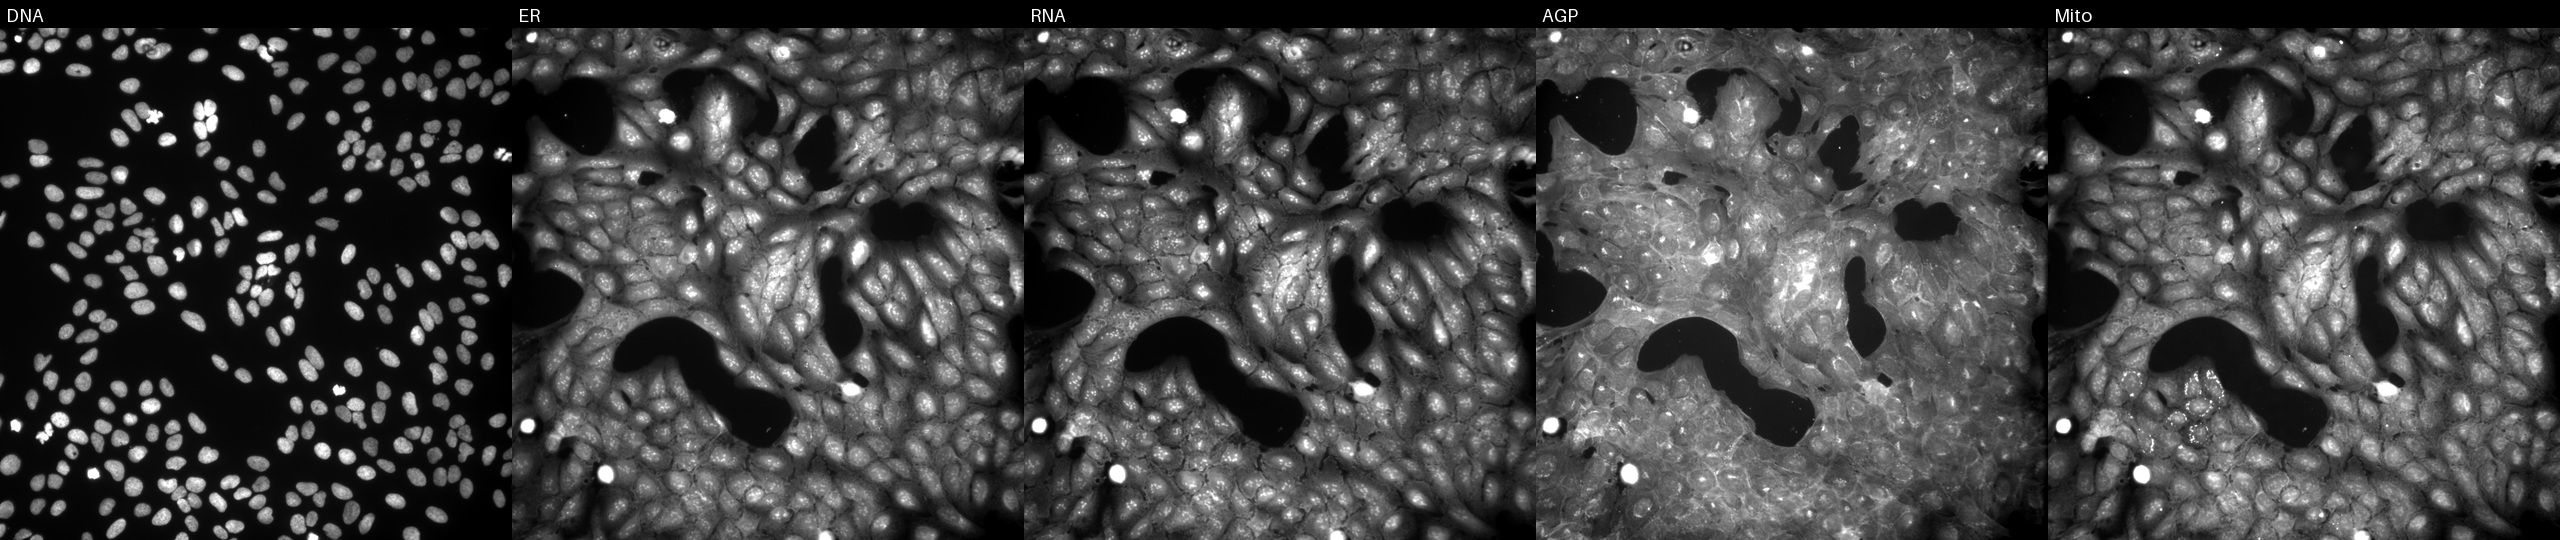
Five-channel Cell Painting image of U2OS cells perturbed with a small-molecule compound. Panels show, left to right, DNA (nuclei); ER (endoplasmic reticulum); RNA (nucleoli and cytoplasmic RNA); AGP (actin cytoskeleton, Golgi, and plasma membrane); Mito (mitochondria). Source 9, plate GR00003381, well C33.